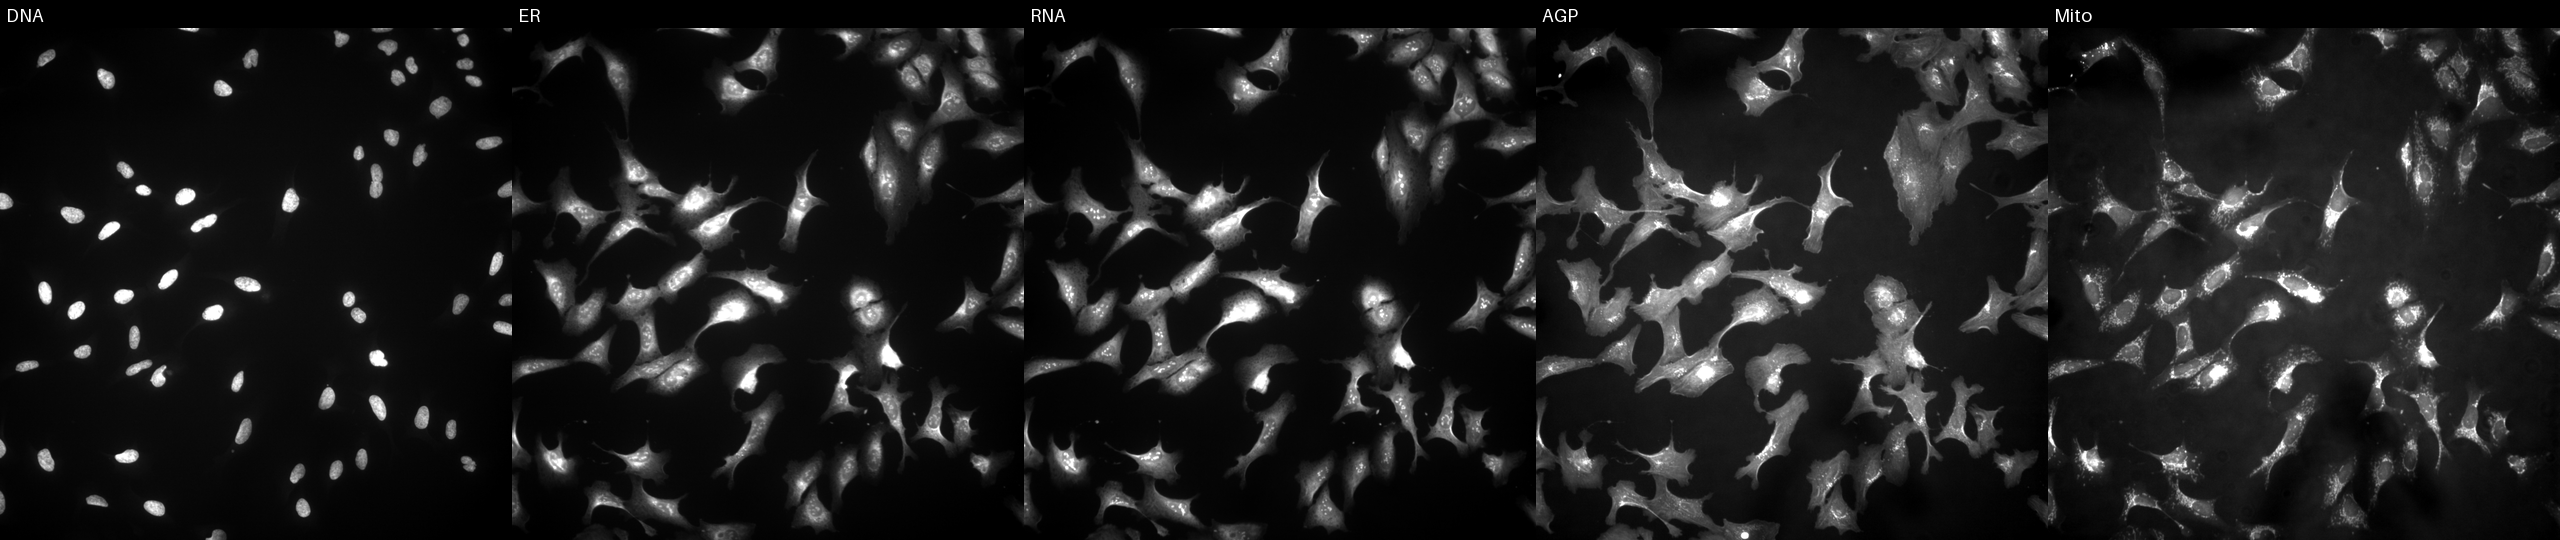
U2OS cells, Cell Painting assay, with ADORA2A overexpressed (ORF) (JUMP id JCP2022_905402). Panels show, left to right, Hoechst 33342, concanavalin A, SYTO 14, phalloidin and WGA, MitoTracker. Each panel is percentile-stretched 16-bit fluorescence. Source 4, plate BR00123506, well H08.